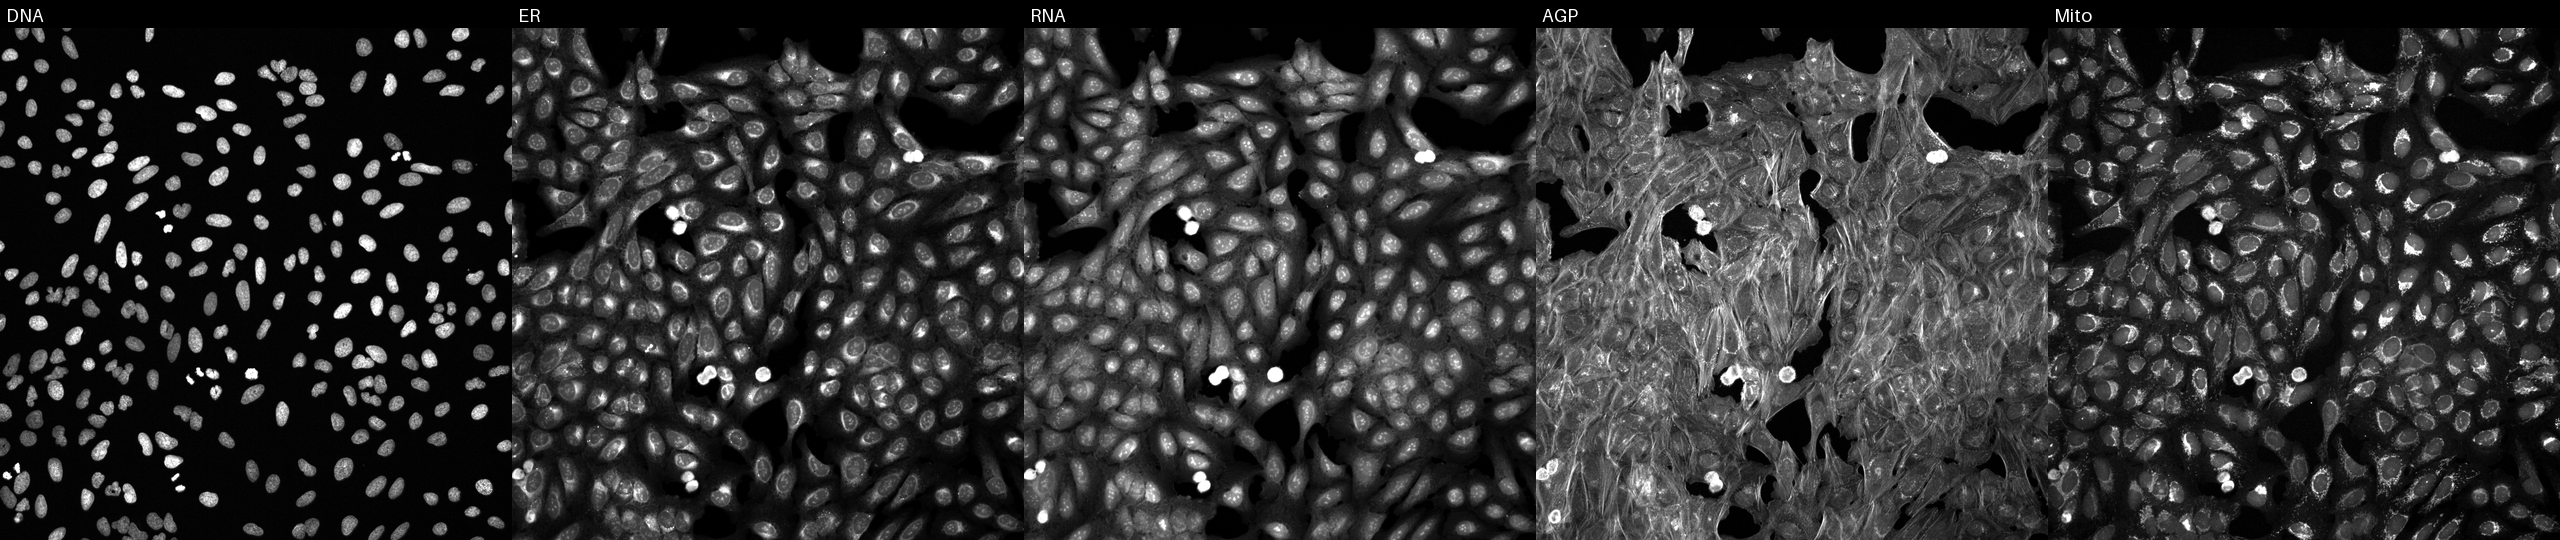
Five-channel Cell Painting image of U2OS cells treated with a small-molecule compound (InChIKey NDNKNUMSTIMSHQ-UHFFFAOYSA-N) (JUMP id JCP2022_058288). The five panels, left to right, show DNA, ER, RNA, AGP, and Mito. Source 6, plate 110000294901, well K09.